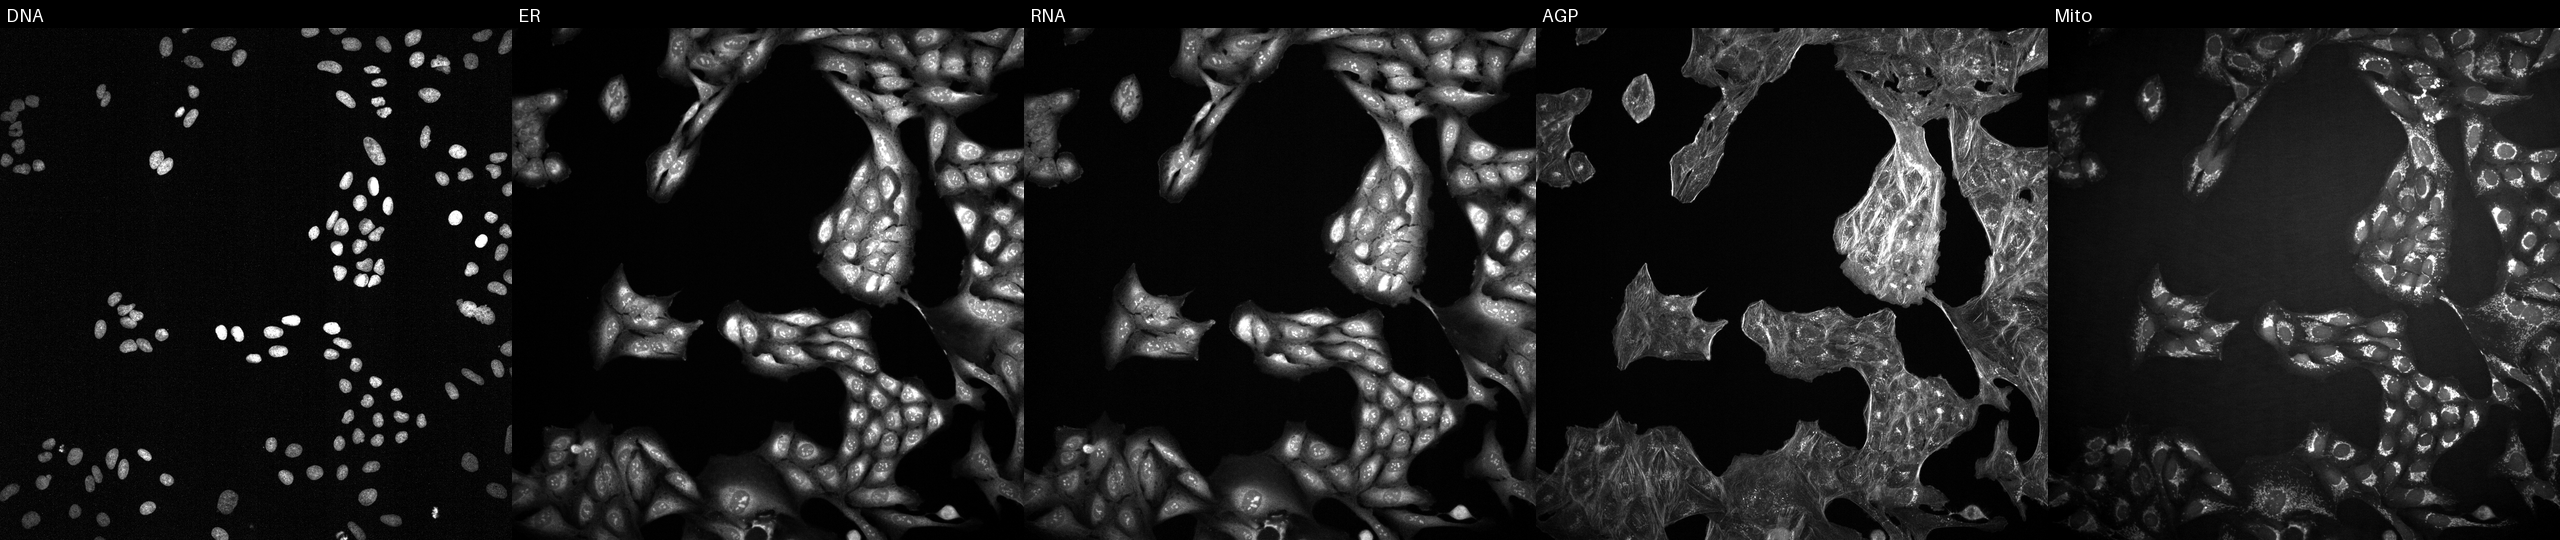
JUMP Cell Painting — TARGET2 plate. U2OS cells exposed to DMSO alone as a negative control. From left to right: DNA, ER, RNA, AGP, and Mito. Source 2, plate 1053599503, well D03.